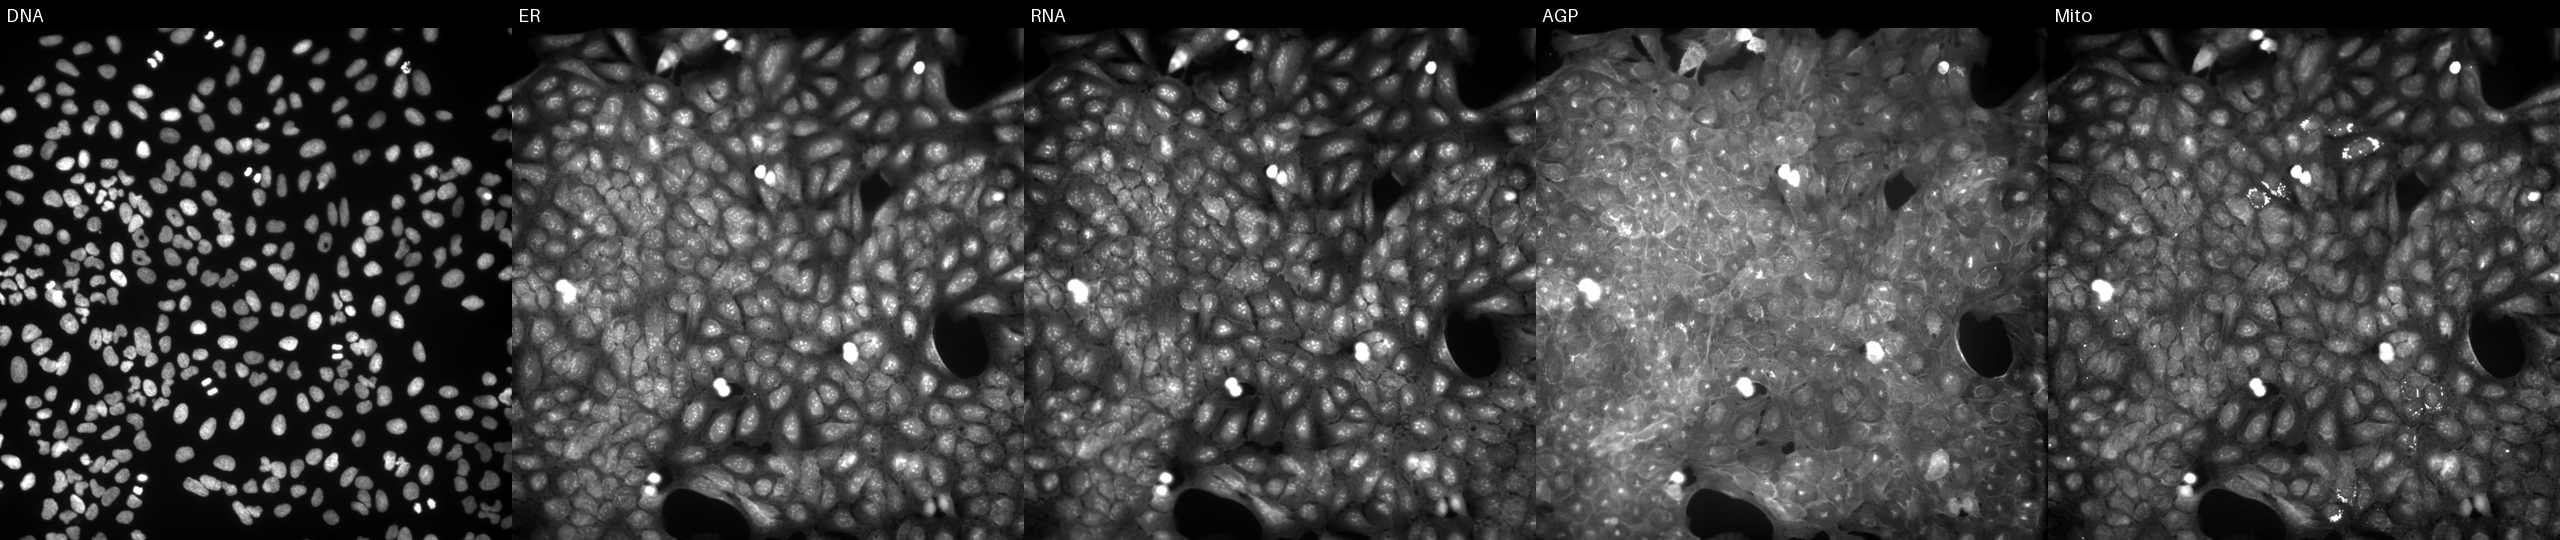
High-content fluorescence microscopy (Cell Painting). Cell line: U2OS. Perturbation: perturbed with a small-molecule compound (InChIKey ZGIPIAISSLMZDY-UHFFFAOYSA-N). The five panels, left to right, show DNA, ER, RNA, AGP, and Mito. Source 9, plate GR00003382, well AE18.